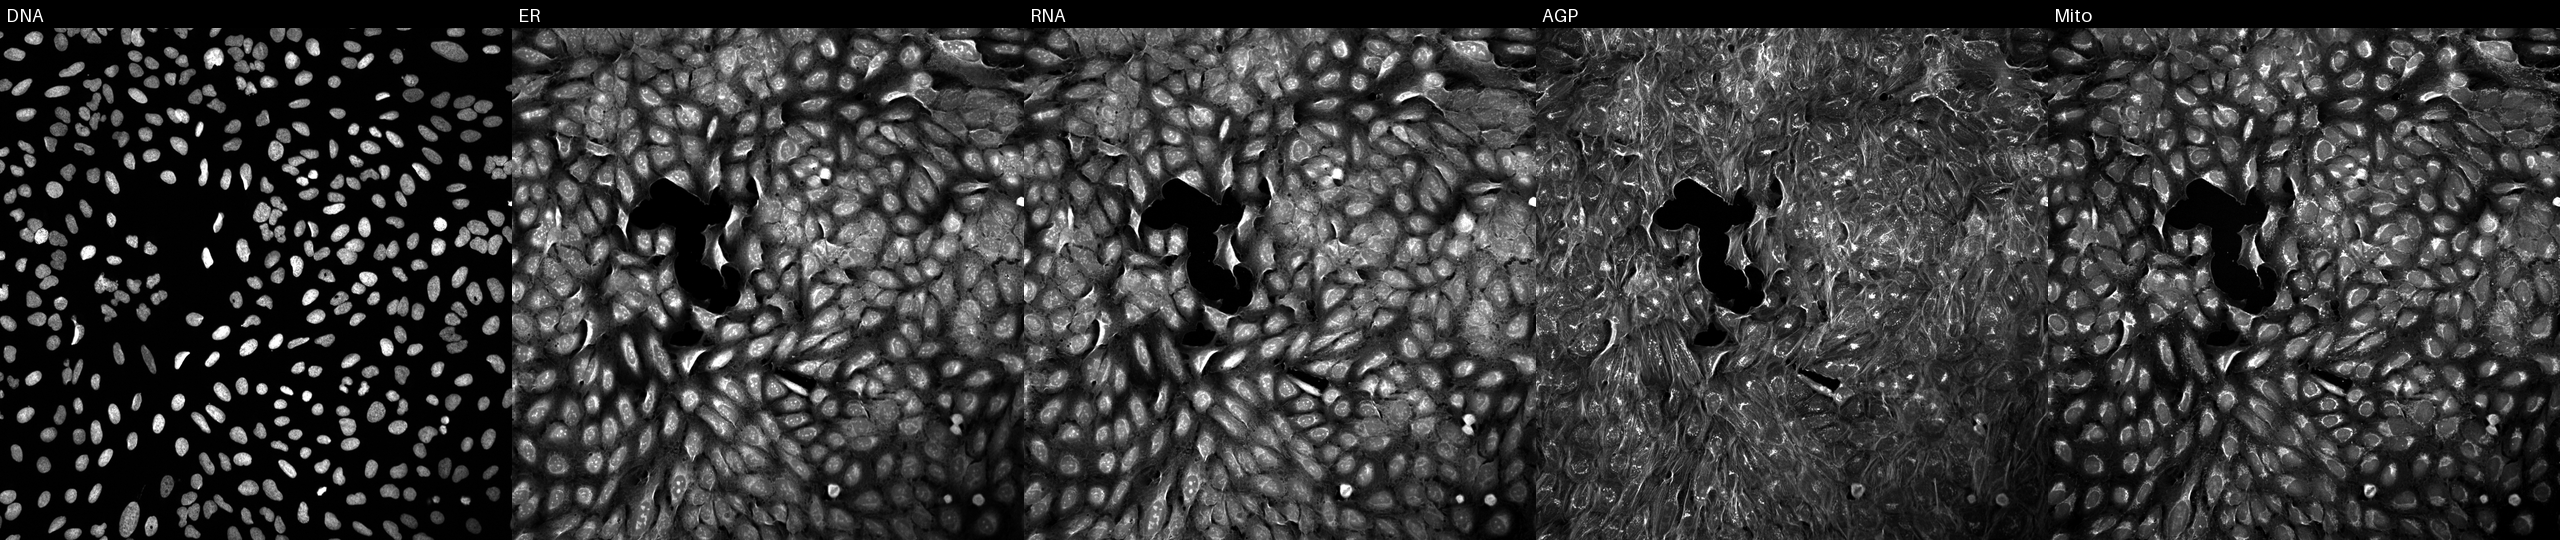
Five-channel Cell Painting image of U2OS cells treated with a small-molecule compound (InChIKey UWRPCVBRXGWTNX-UHFFFAOYSA-N). Panels show, left to right, Hoechst 33342, concanavalin A, SYTO 14, phalloidin and WGA, MitoTracker.